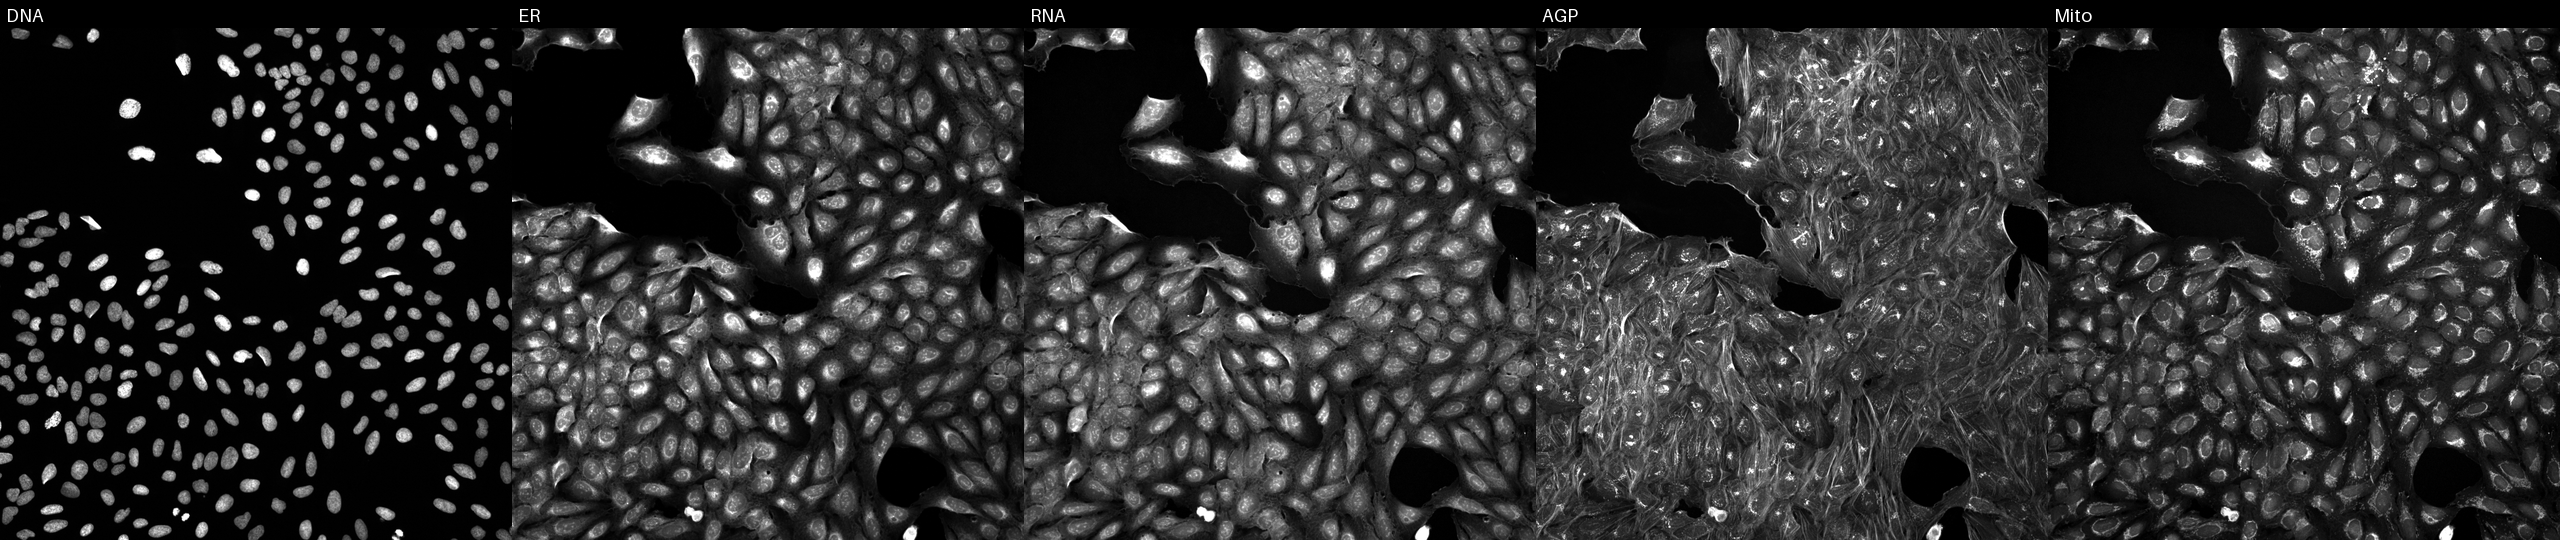
This image strip shows the five Cell Painting channels for a single field of U2OS cells treated with a small-molecule compound (InChIKey PDMUULPVBYQBBK-UHFFFAOYSA-N). The five panels, left to right, show DNA (nuclei); ER (endoplasmic reticulum); RNA (nucleoli and cytoplasmic RNA); AGP (actin cytoskeleton, Golgi, and plasma membrane); Mito (mitochondria). Source 5, plate ACPJUM012, well B07.